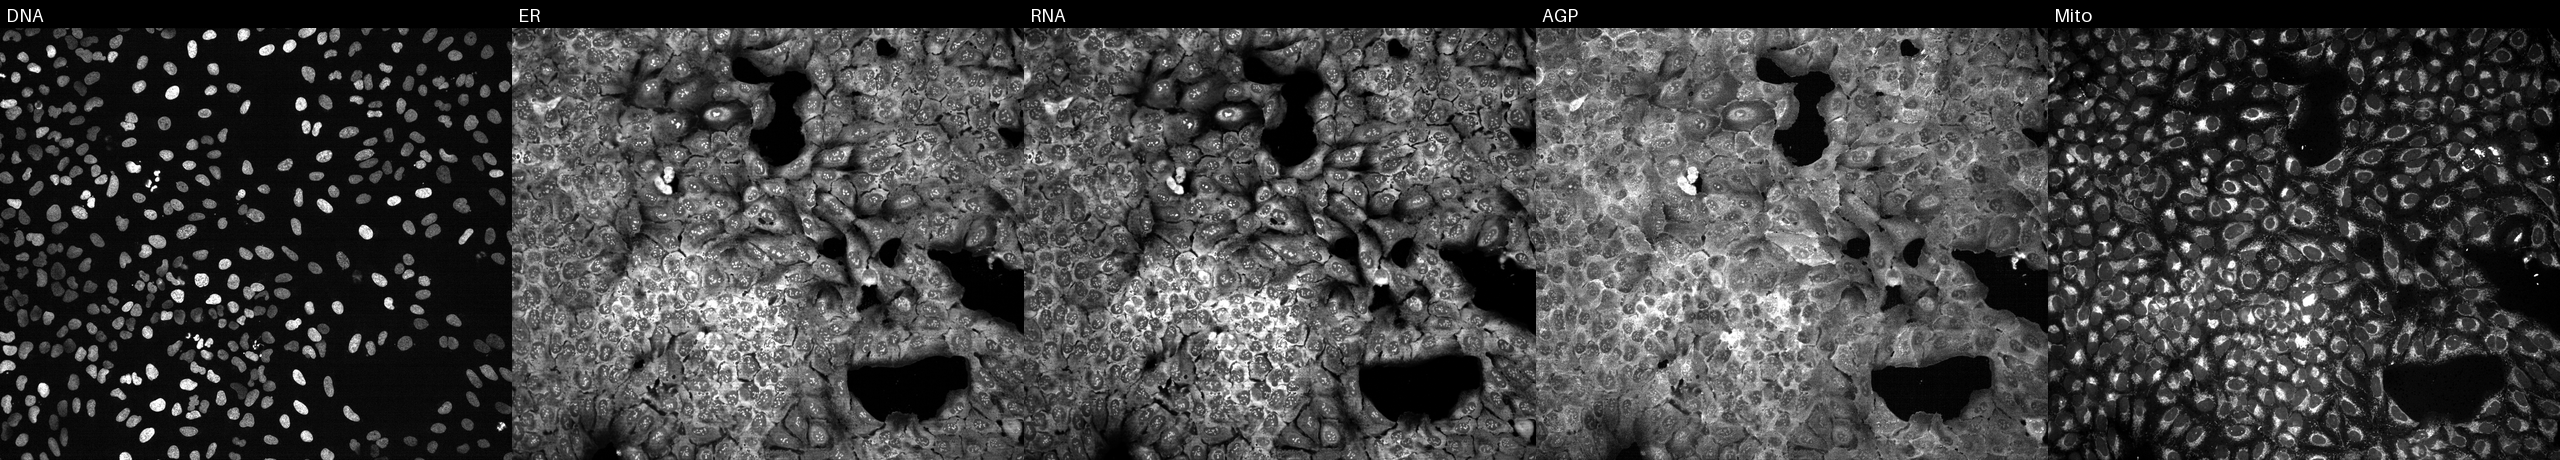
This image strip shows the five Cell Painting channels for a single field of U2OS cells with SMYD3 knocked out by CRISPR (JUMP id JCP2022_806657). The five panels, left to right, show DNA (nuclei); ER (endoplasmic reticulum); RNA (nucleoli and cytoplasmic RNA); AGP (actin cytoskeleton, Golgi, and plasma membrane); Mito (mitochondria).